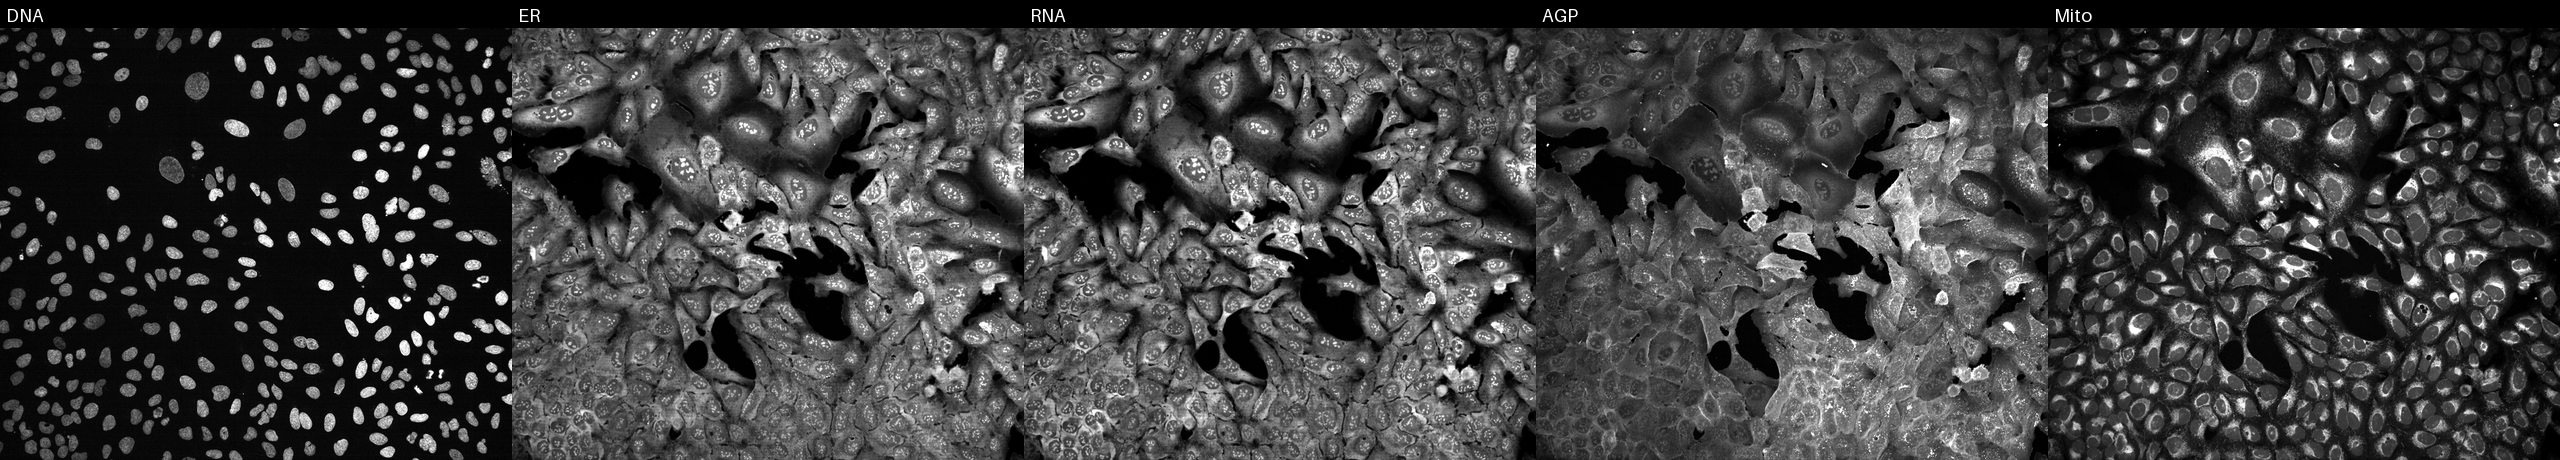
U2OS cells, Cell Painting assay, with CNDP1 knocked out by CRISPR (JUMP id JCP2022_801407). From left to right: Hoechst 33342, concanavalin A, SYTO 14, phalloidin and WGA, MitoTracker. Each panel is percentile-stretched 16-bit fluorescence.